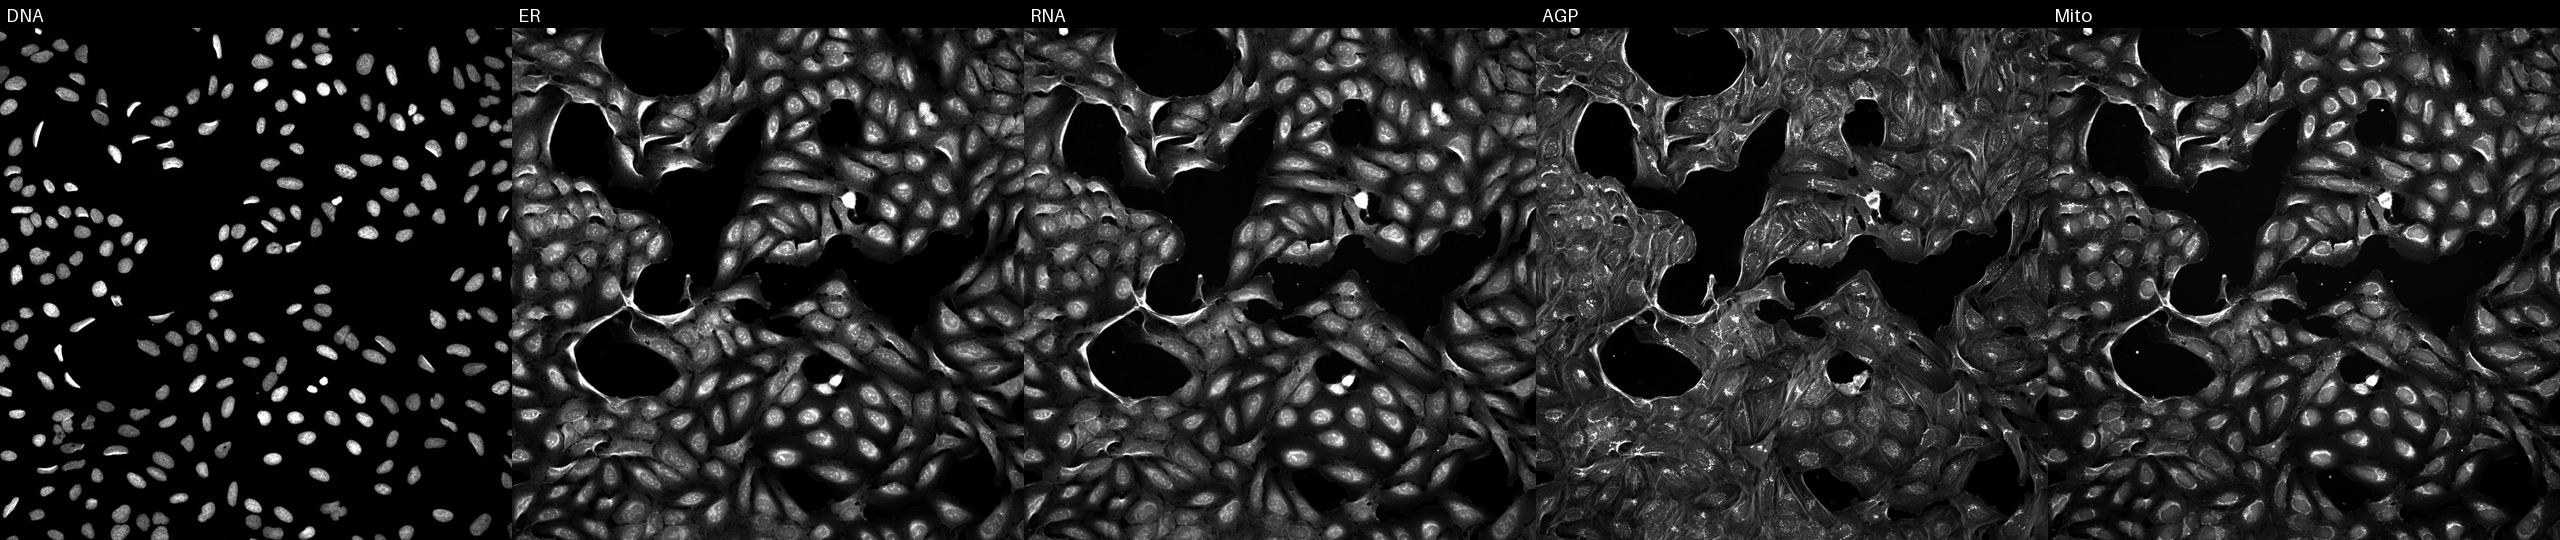
This image strip shows the five Cell Painting channels for a single field of U2OS cells treated with quinidine (positive-control compound) (JUMP id JCP2022_050797). Panels show, left to right, DNA (nuclei); ER (endoplasmic reticulum); RNA (nucleoli and cytoplasmic RNA); AGP (actin cytoskeleton, Golgi, and plasma membrane); Mito (mitochondria). Source 5, plate APTJUM105, well G01.